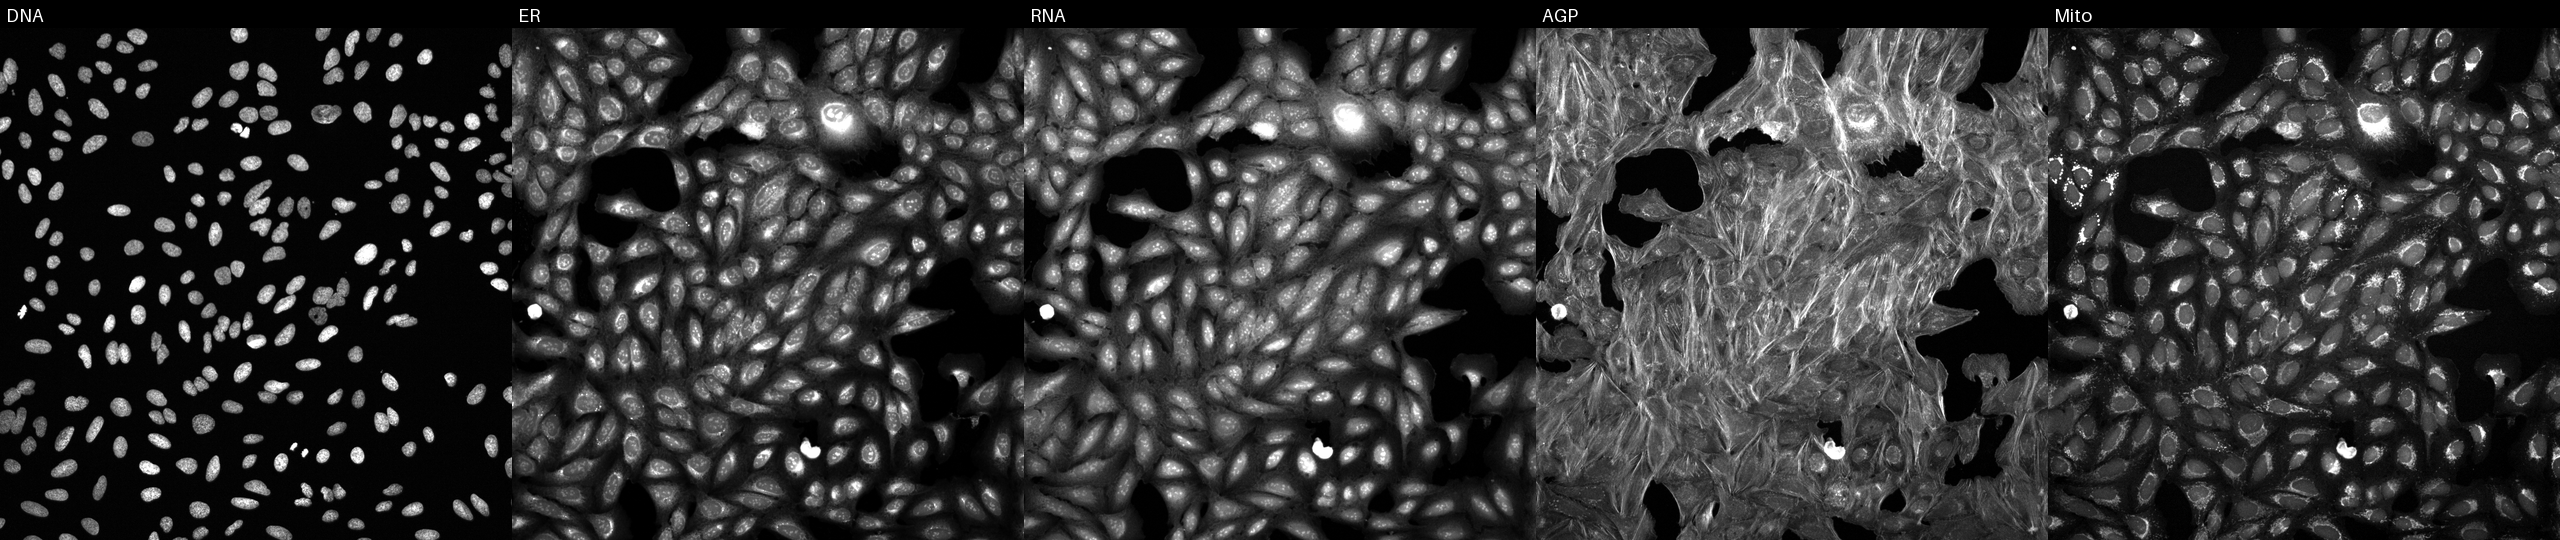
U2OS cells, Cell Painting assay, perturbed with a small-molecule compound (InChIKey VGZSUPCWNCWDAN-UHFFFAOYSA-N) (JUMP id JCP2022_093901). The five panels, left to right, show Hoechst 33342, concanavalin A, SYTO 14, phalloidin and WGA, MitoTracker. Each panel is percentile-stretched 16-bit fluorescence. Source 6, plate 110000293093, well M08.